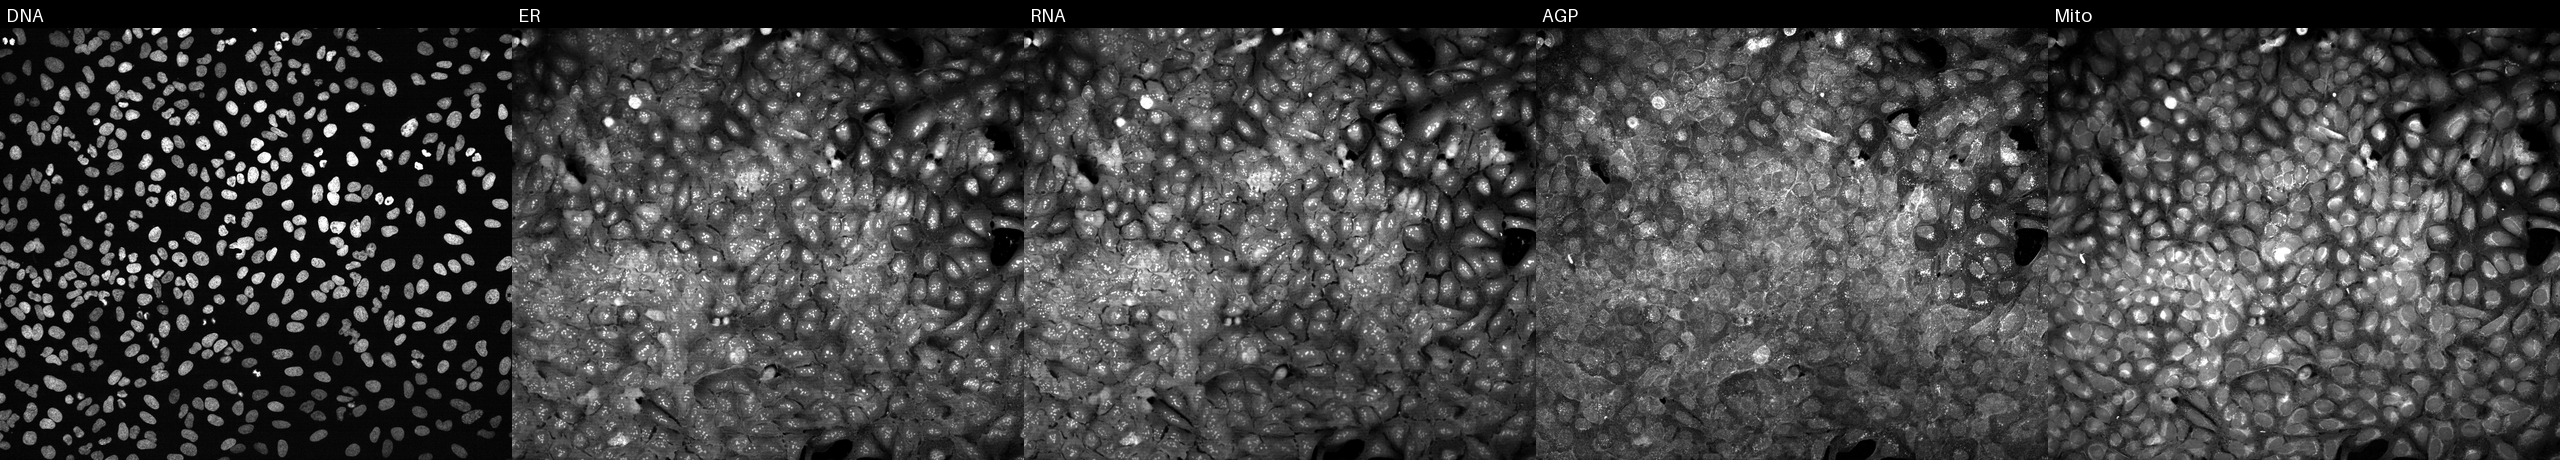
This image strip shows the five Cell Painting channels for a single field of U2OS cells CRISPR-edited to disrupt IL27RA (JUMP id JCP2022_803389). The five panels, left to right, show DNA (nuclei); ER (endoplasmic reticulum); RNA (nucleoli and cytoplasmic RNA); AGP (actin cytoskeleton, Golgi, and plasma membrane); Mito (mitochondria).